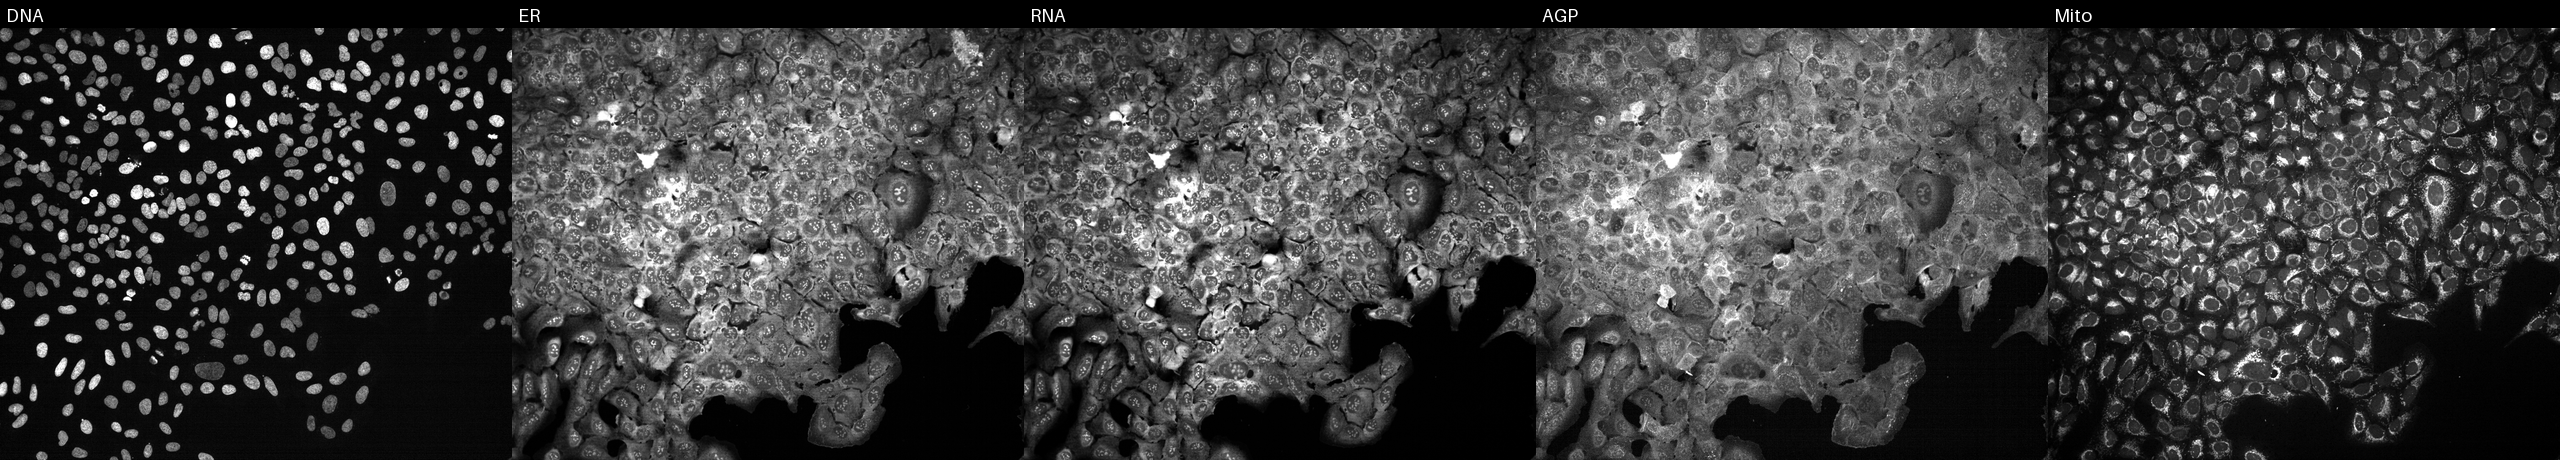
U2OS cells, Cell Painting assay, following CRISPR knockout of RSC1A1 (JUMP id JCP2022_806134). From left to right: Hoechst 33342, concanavalin A, SYTO 14, phalloidin and WGA, MitoTracker. Each panel is percentile-stretched 16-bit fluorescence. Source 13, plate CP-CC9-R3-01, well N15.